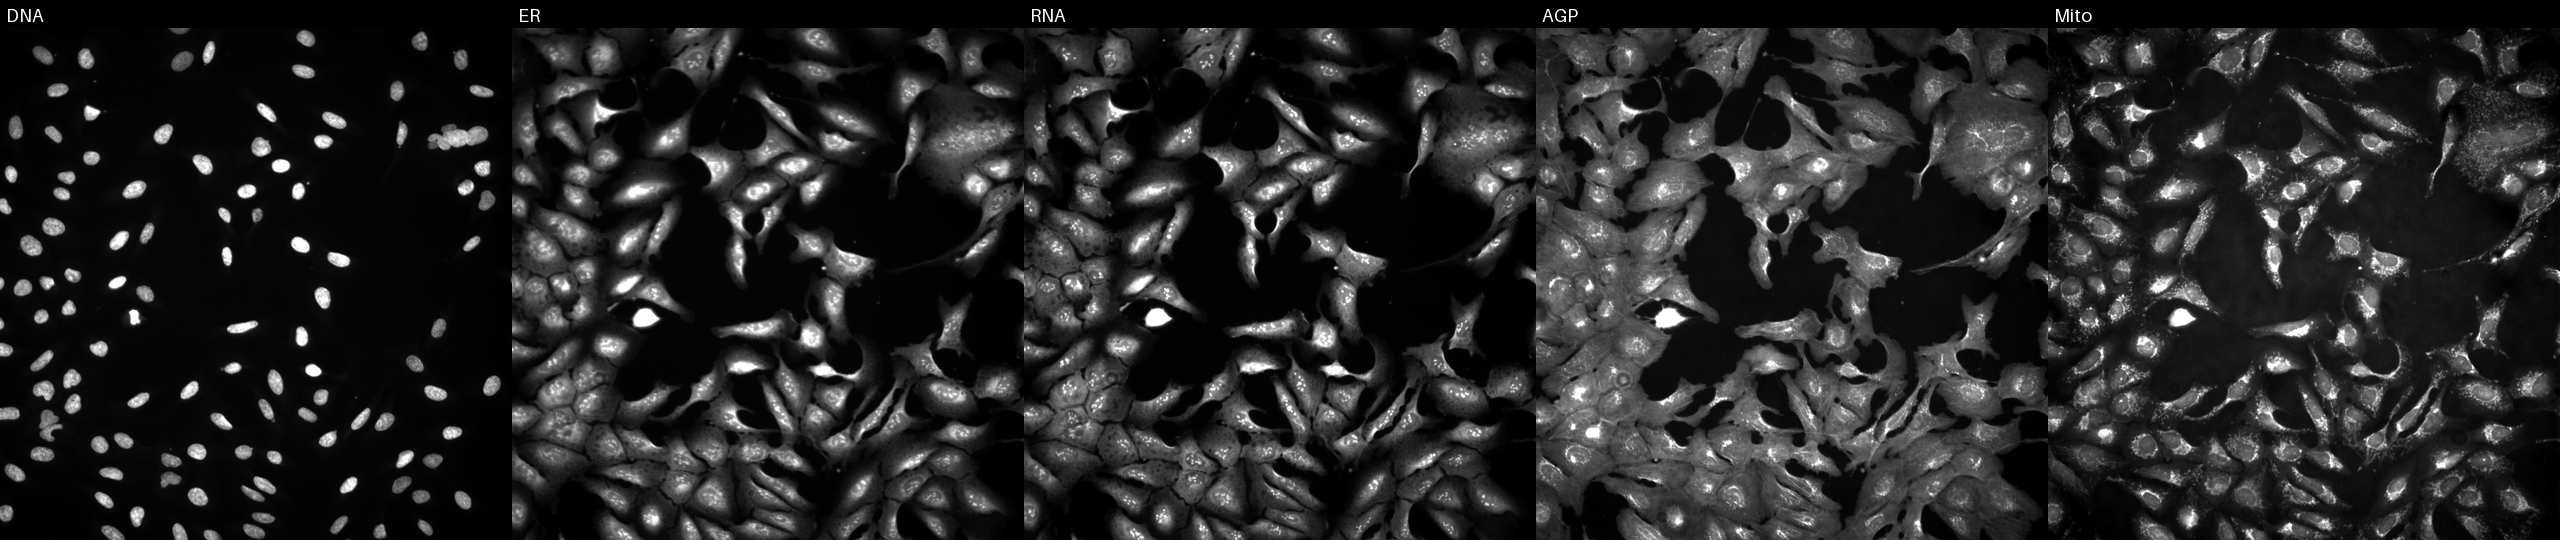
U2OS cells, Cell Painting assay, with RAF1 overexpressed (ORF). The five panels, left to right, show DNA, ER, RNA, AGP, and Mito. Each panel is percentile-stretched 16-bit fluorescence. Source 4, plate BR00123945, well D07.